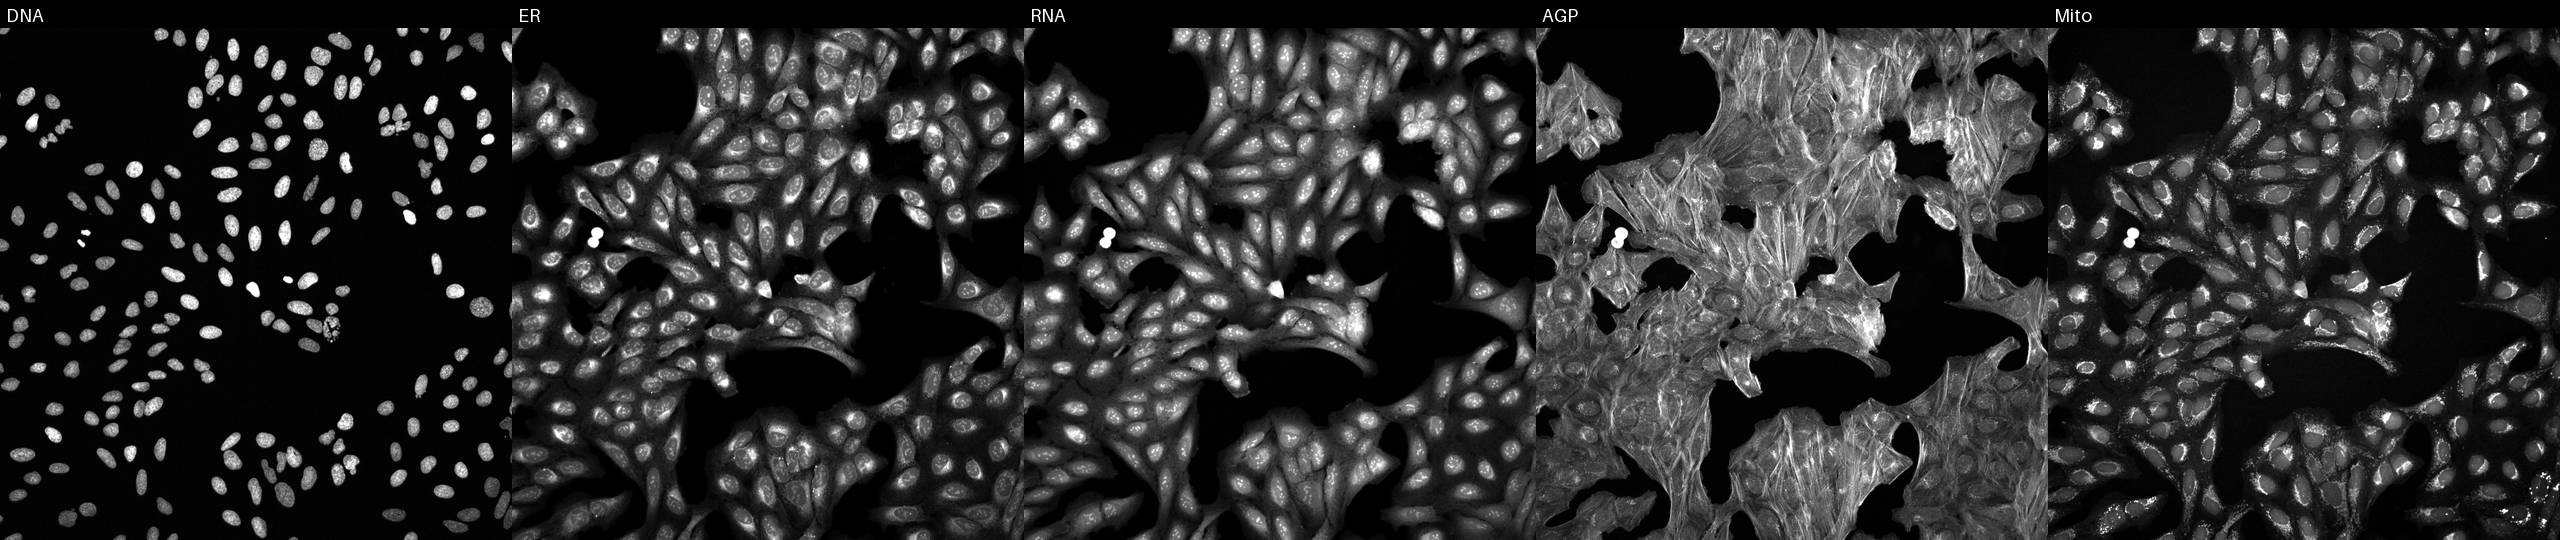
This image strip shows the five Cell Painting channels for a single field of U2OS cells exposed to a small-molecule compound [SMILES: Cc1noc(-c2ccc(CSCCC(=O)O)cc2)c1NC(=O)OC(C)c1ccccc1Cl]. From left to right: DNA (nuclei); ER (endoplasmic reticulum); RNA (nucleoli and cytoplasmic RNA); AGP (actin cytoskeleton, Golgi, and plasma membrane); Mito (mitochondria).